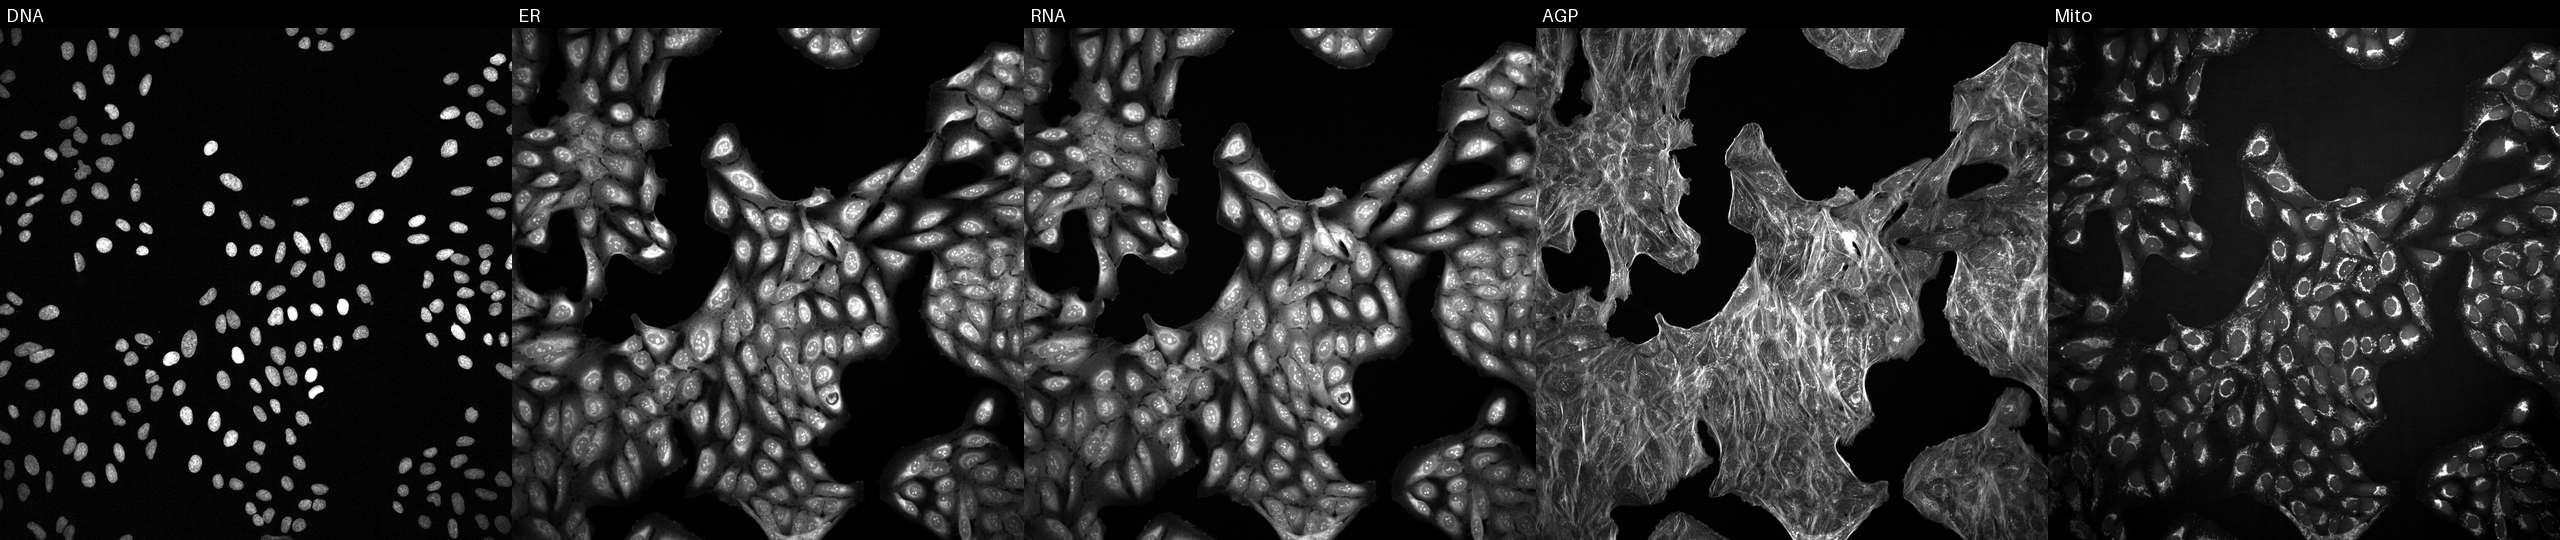
JUMP Cell Painting — COMPOUND plate. U2OS cells exposed to a small-molecule compound (InChIKey SPCKDNGENQAUPL-UHFFFAOYSA-N) (JUMP id JCP2022_084707). The five panels, left to right, show DNA, ER, RNA, AGP, and Mito. Source 2, plate 1053601763, well F05.